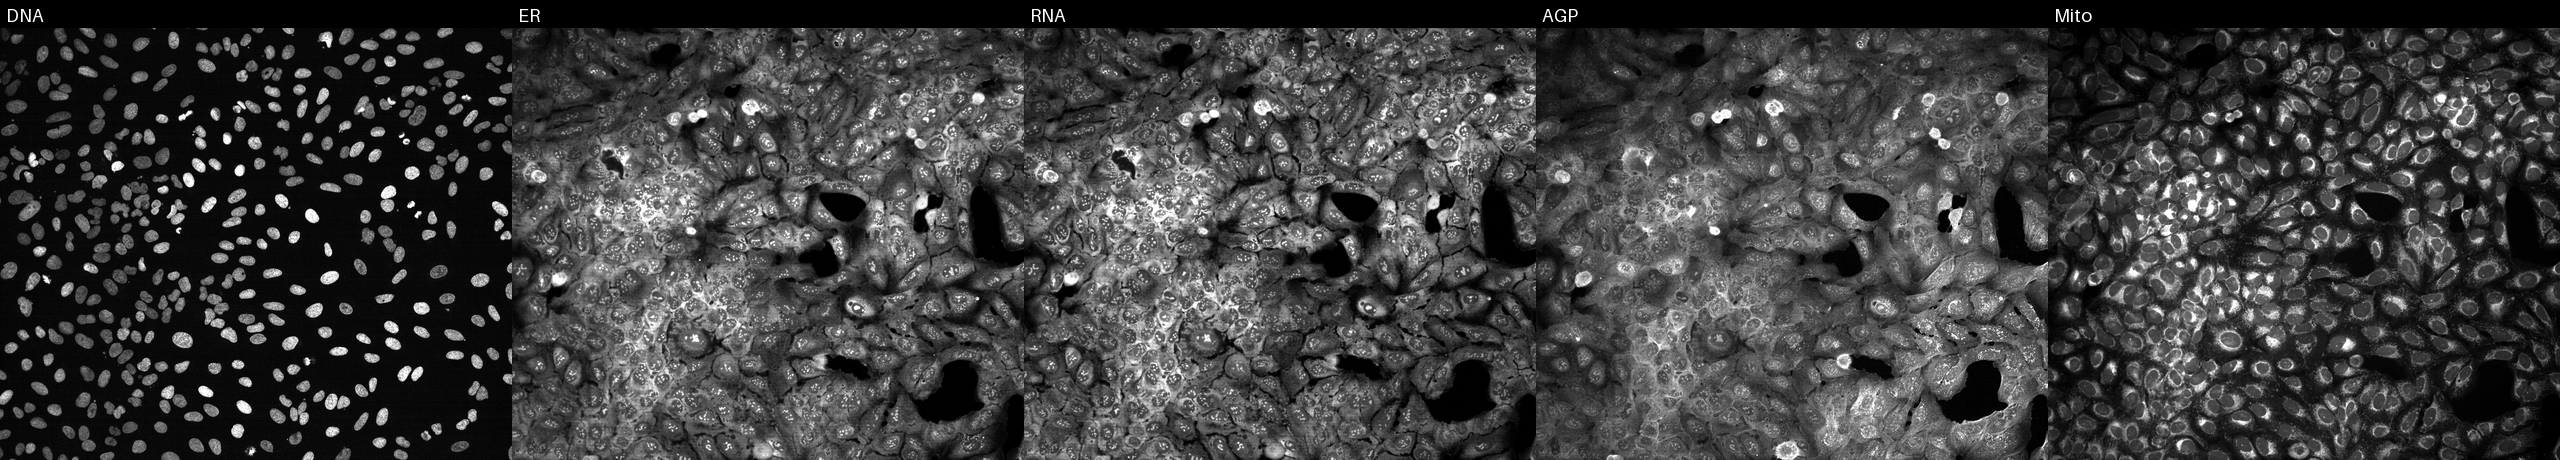
Channels (left→right): DNA (nuclei); ER (endoplasmic reticulum); RNA (nucleoli and cytoplasmic RNA); AGP (actin cytoskeleton, Golgi, and plasma membrane); Mito (mitochondria). U2OS osteosarcoma cells with RAP1A knocked out by CRISPR. Cell Painting assay, JUMP-CP dataset.